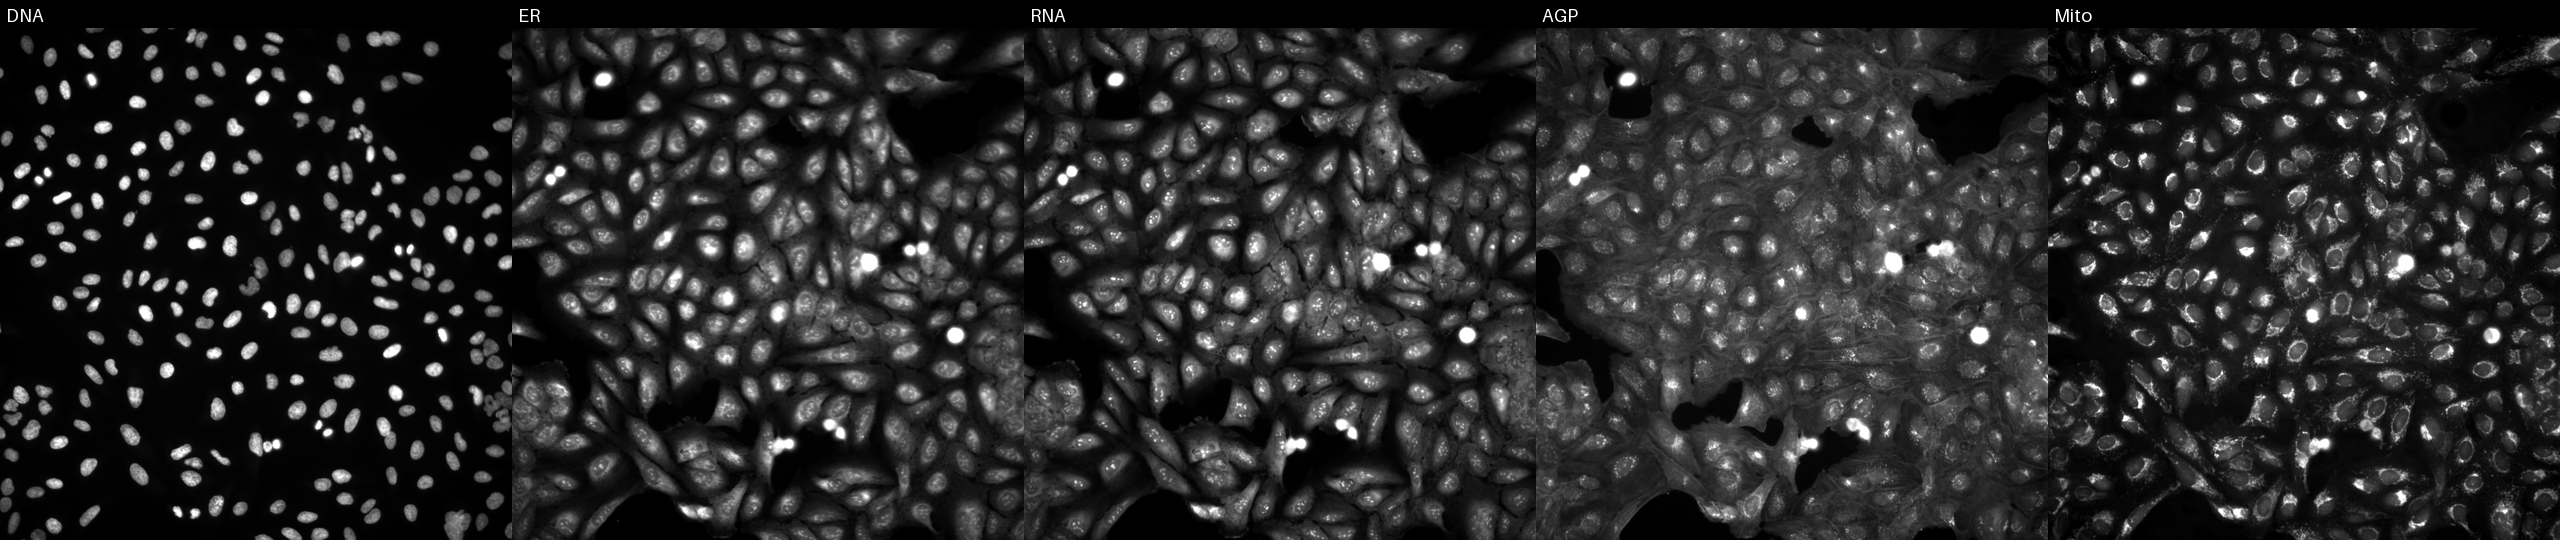
High-content fluorescence microscopy (Cell Painting). Cell line: U2OS. Perturbation: in an empty control well (no perturbation). The five panels, left to right, show DNA (nuclei); ER (endoplasmic reticulum); RNA (nucleoli and cytoplasmic RNA); AGP (actin cytoskeleton, Golgi, and plasma membrane); Mito (mitochondria). Source 4, plate BR00124793, well G15.